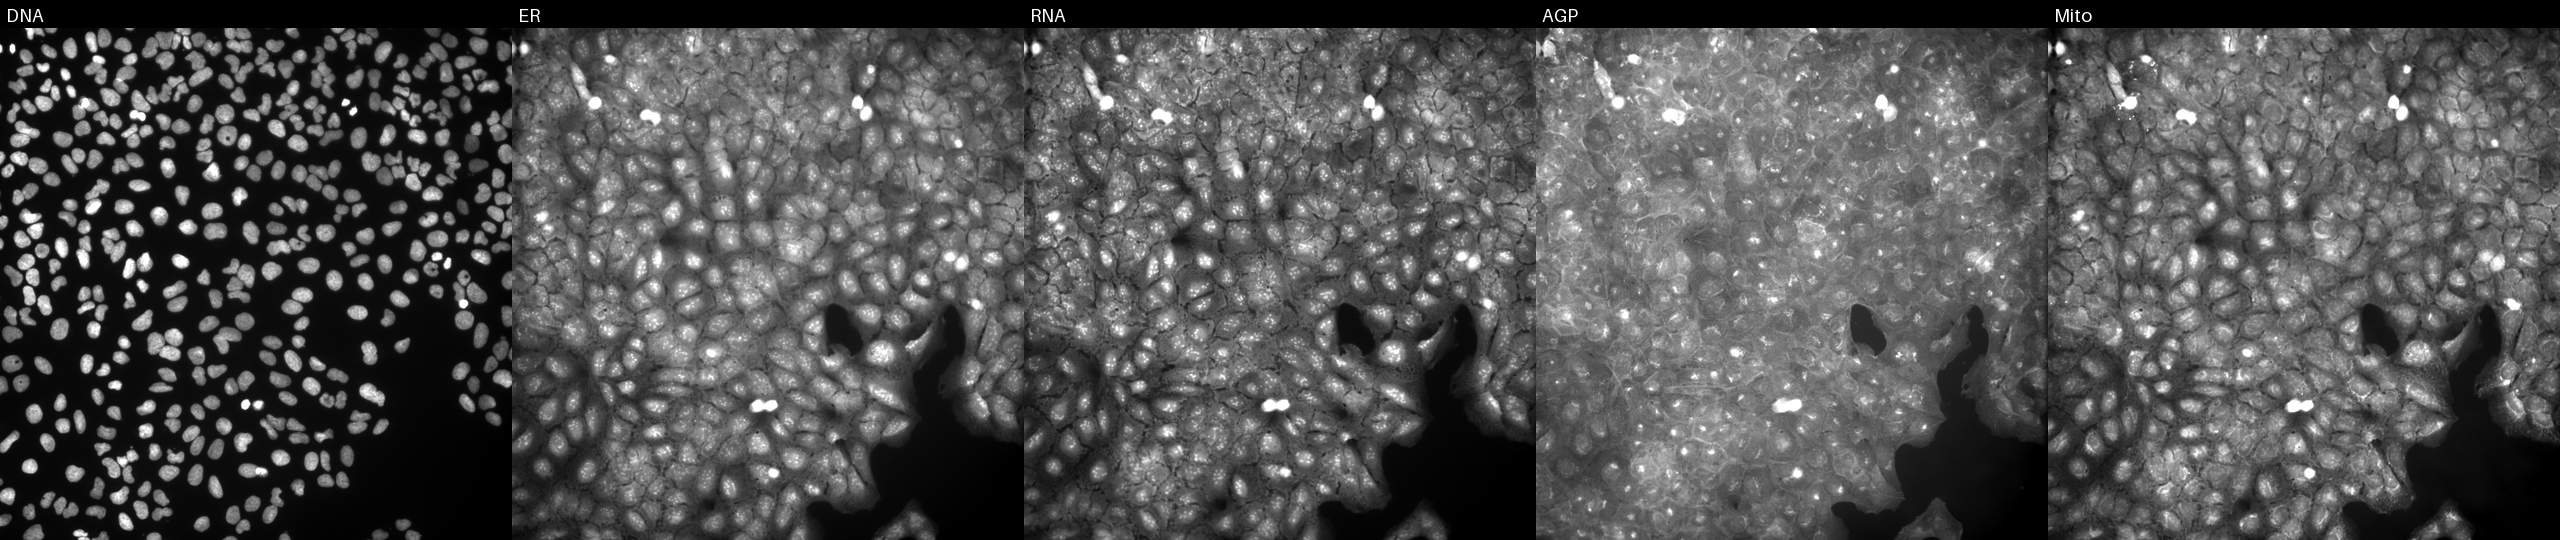
JUMP Cell Painting — COMPOUND plate. U2OS cells treated with a small-molecule compound (JUMP id JCP2022_105049). From left to right: Hoechst 33342, concanavalin A, SYTO 14, phalloidin and WGA, MitoTracker. Source 9, plate GR00003382, well P33.